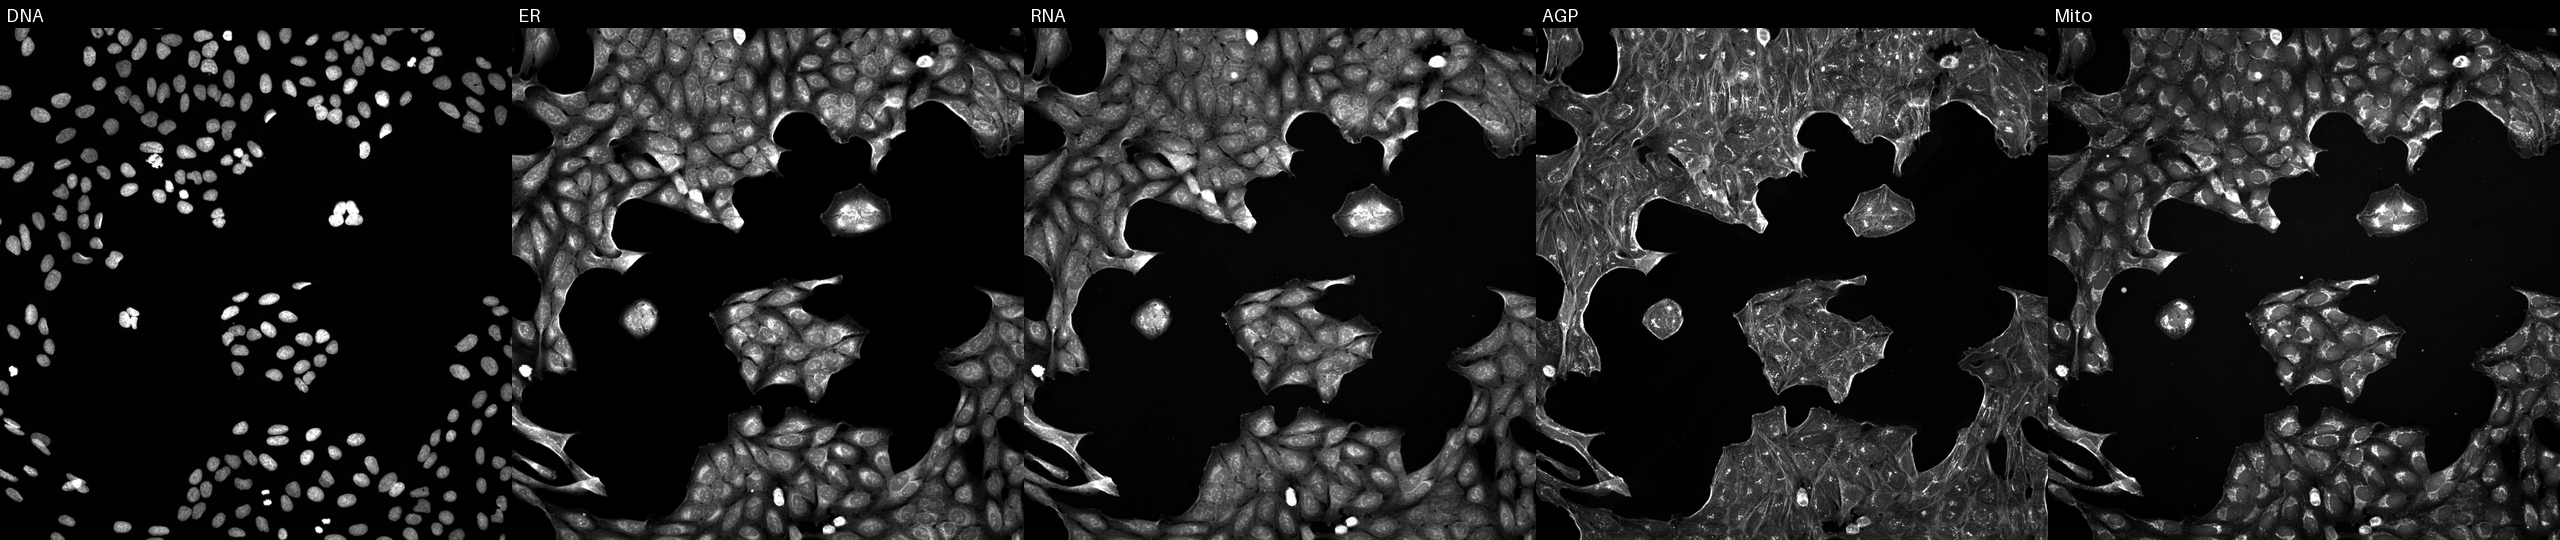
This image strip shows the five Cell Painting channels for a single field of U2OS cells treated with a small-molecule compound [SMILES: CCN1C(C)(C)CC(Oc2ccc(C(=O)Nc3ccc(NC(=O)N=c4cc(C(C)(C)C)o[nH]4)cc3)nc2)CC1(C)C] (JUMP id JCP2022_042332). Channels (left→right): DNA (nuclei); ER (endoplasmic reticulum); RNA (nucleoli and cytoplasmic RNA); AGP (actin cytoskeleton, Golgi, and plasma membrane); Mito (mitochondria). Source 5, plate ACPJUM032, well C10.